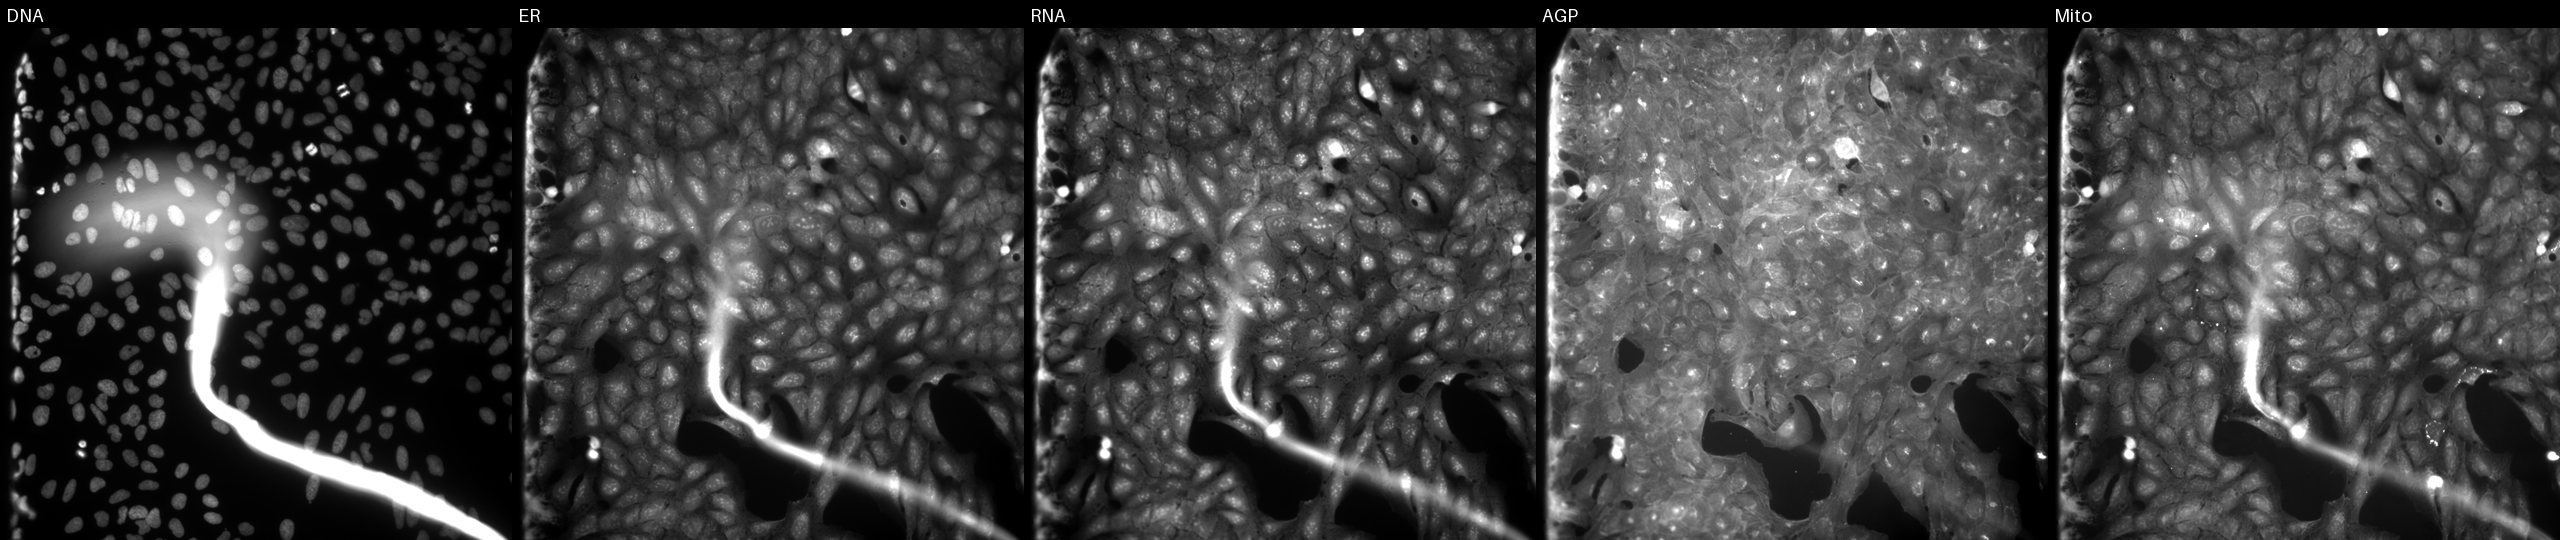
JUMP Cell Painting — COMPOUND plate. U2OS cells perturbed with a small-molecule compound (InChIKey OXLNPDCQIGWOPP-UHFFFAOYSA-N) [SMILES: CC(=O)N1CCN(c2ccc(NC(=O)c3ccc(C)c([N+](=O)[O-])c3)cc2)CC1] (JUMP id JCP2022_066775). Panels show, left to right, Hoechst 33342, concanavalin A, SYTO 14, phalloidin and WGA, MitoTracker. Source 9, plate GR00003382, well S07.